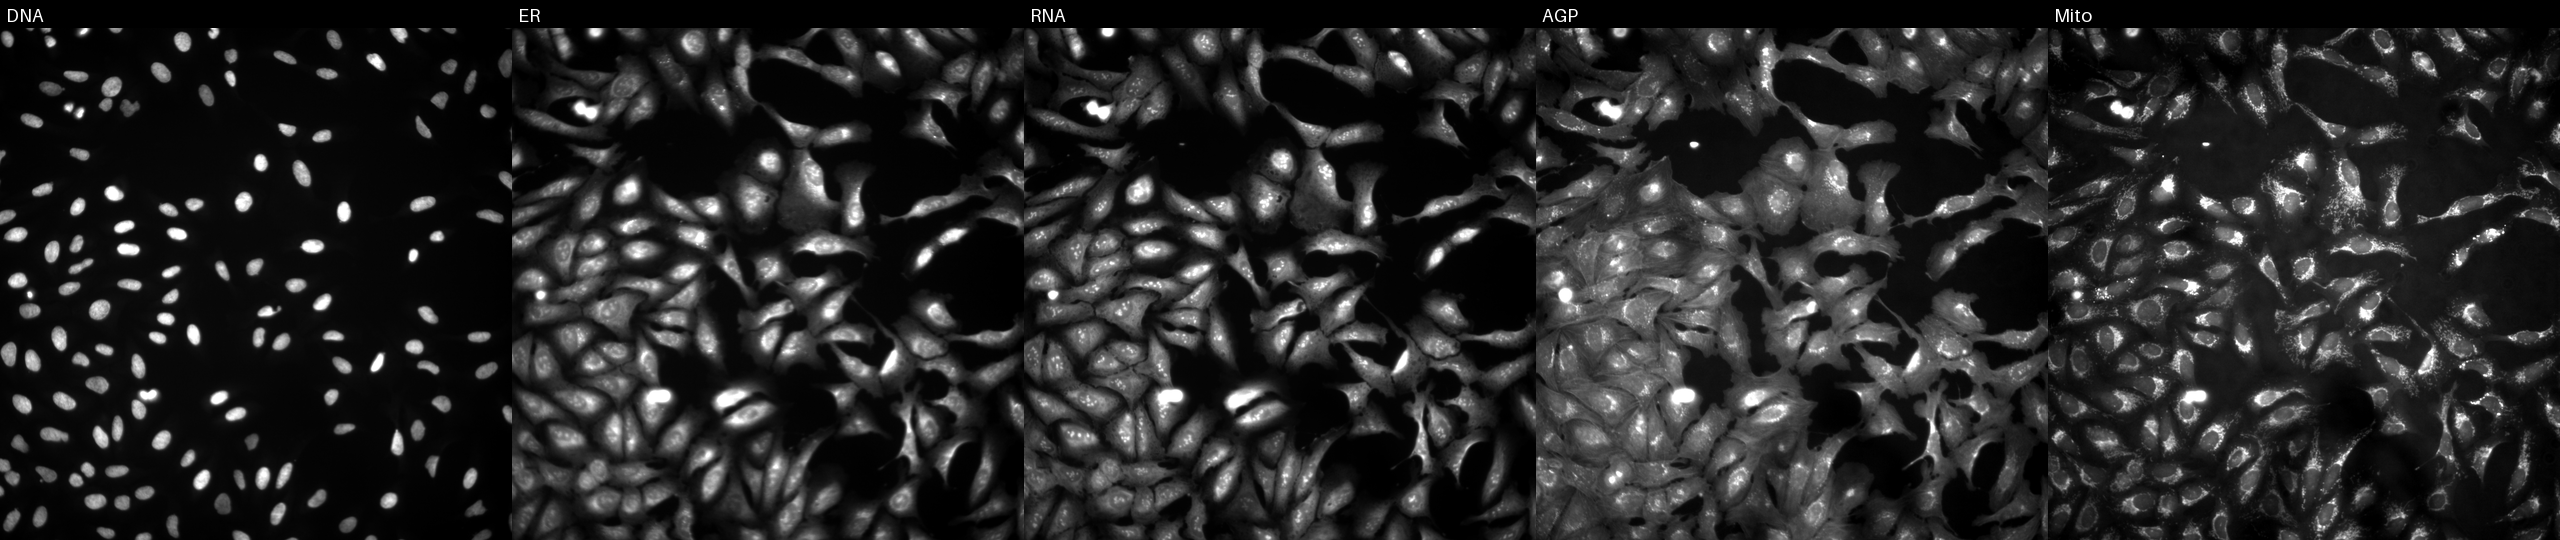
This image strip shows the five Cell Painting channels for a single field of U2OS cells overexpressing CTSZ via ORF transduction (JUMP id JCP2022_909719). Panels show, left to right, Hoechst 33342, concanavalin A, SYTO 14, phalloidin and WGA, MitoTracker. Source 4, plate BR00121543, well A07.